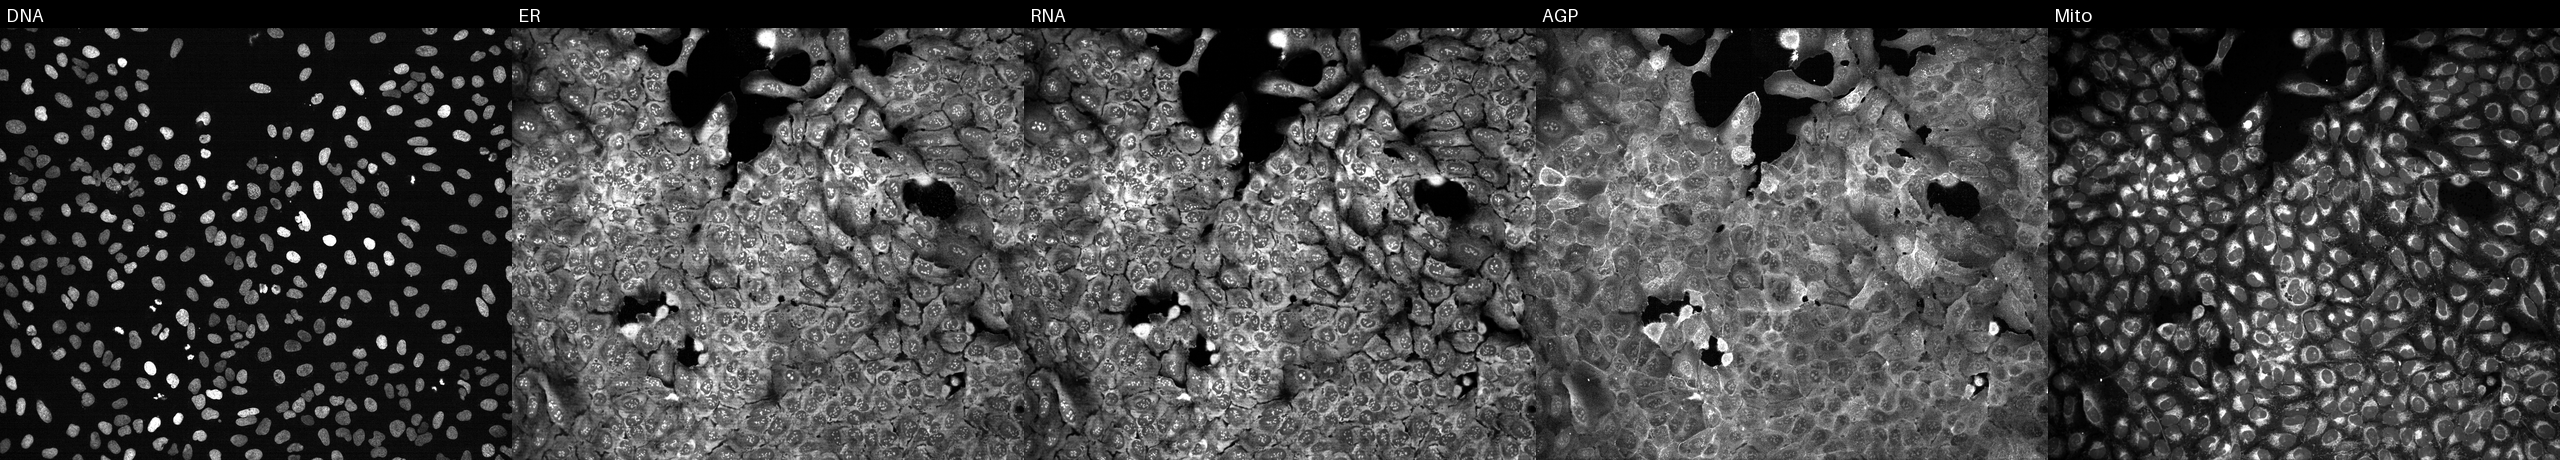
JUMP Cell Painting — CRISPR plate. U2OS cells CRISPR-edited to disrupt SLC25A19 (JUMP id JCP2022_806448). From left to right: Hoechst 33342, concanavalin A, SYTO 14, phalloidin and WGA, MitoTracker.